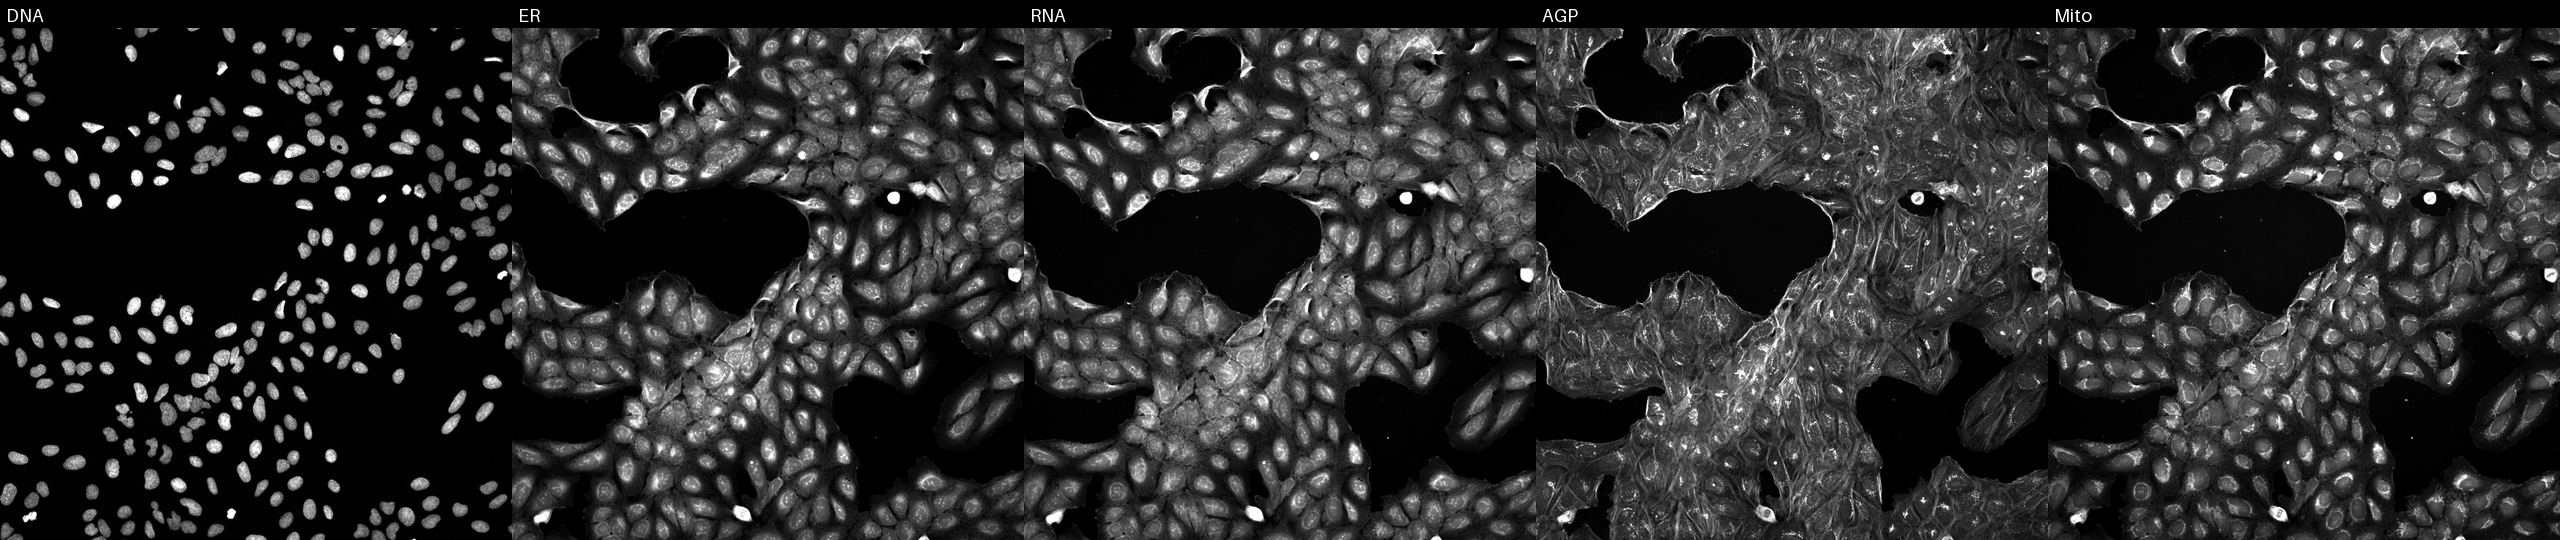
The five panels, left to right, show DNA, ER, RNA, AGP, and Mito. U2OS osteosarcoma cells treated with a small-molecule compound (InChIKey FAHUNOPTFFVJAM-UHFFFAOYSA-N). Cell Painting assay, JUMP-CP dataset. Source 5, plate APTJUM106, well G14.